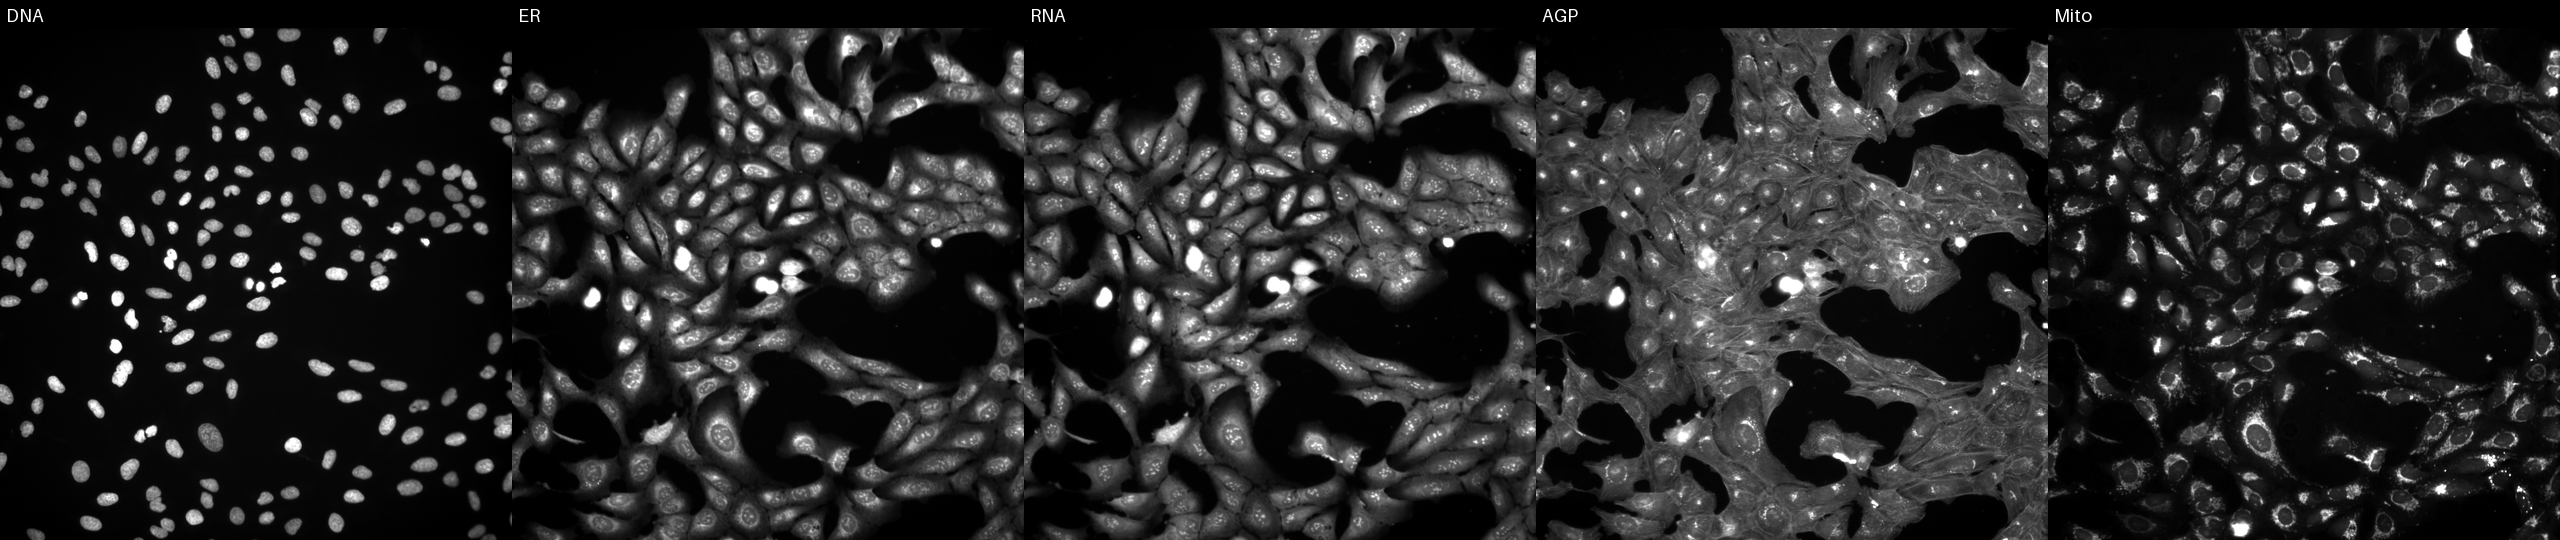
U2OS cells, Cell Painting assay, exposed to DMSO alone as a negative control (JUMP id JCP2022_033924). The five panels, left to right, show DNA (nuclei); ER (endoplasmic reticulum); RNA (nucleoli and cytoplasmic RNA); AGP (actin cytoskeleton, Golgi, and plasma membrane); Mito (mitochondria). Each panel is percentile-stretched 16-bit fluorescence. Source 3, plate BR5867b3, well N02.